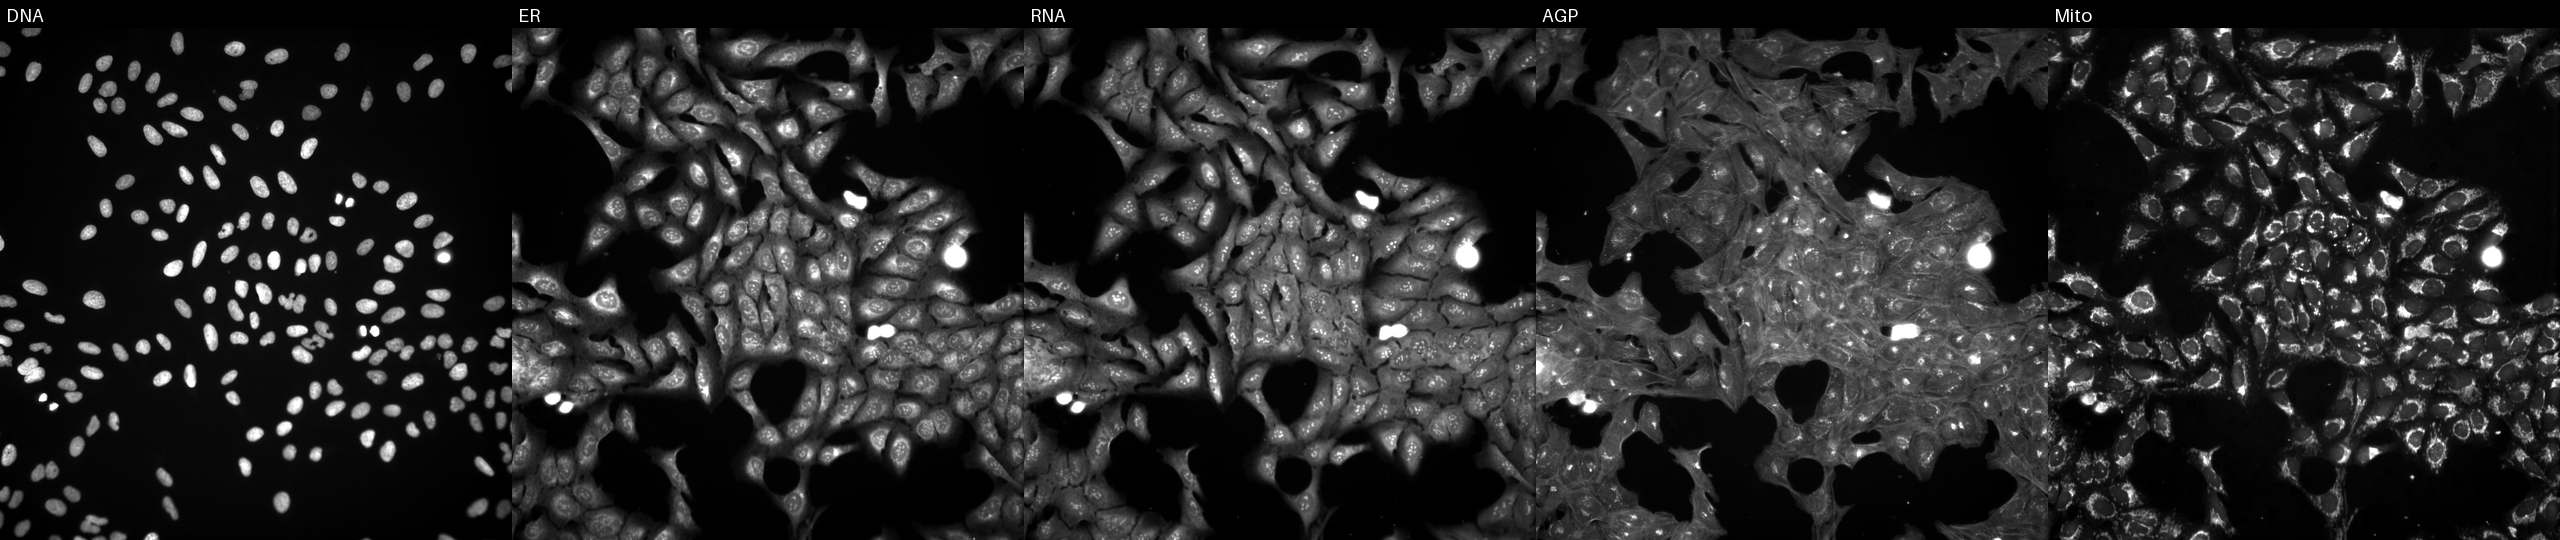
U2OS cells, Cell Painting assay, perturbed with a small-molecule compound. Panels show, left to right, DNA, ER, RNA, AGP, and Mito. Each panel is percentile-stretched 16-bit fluorescence.